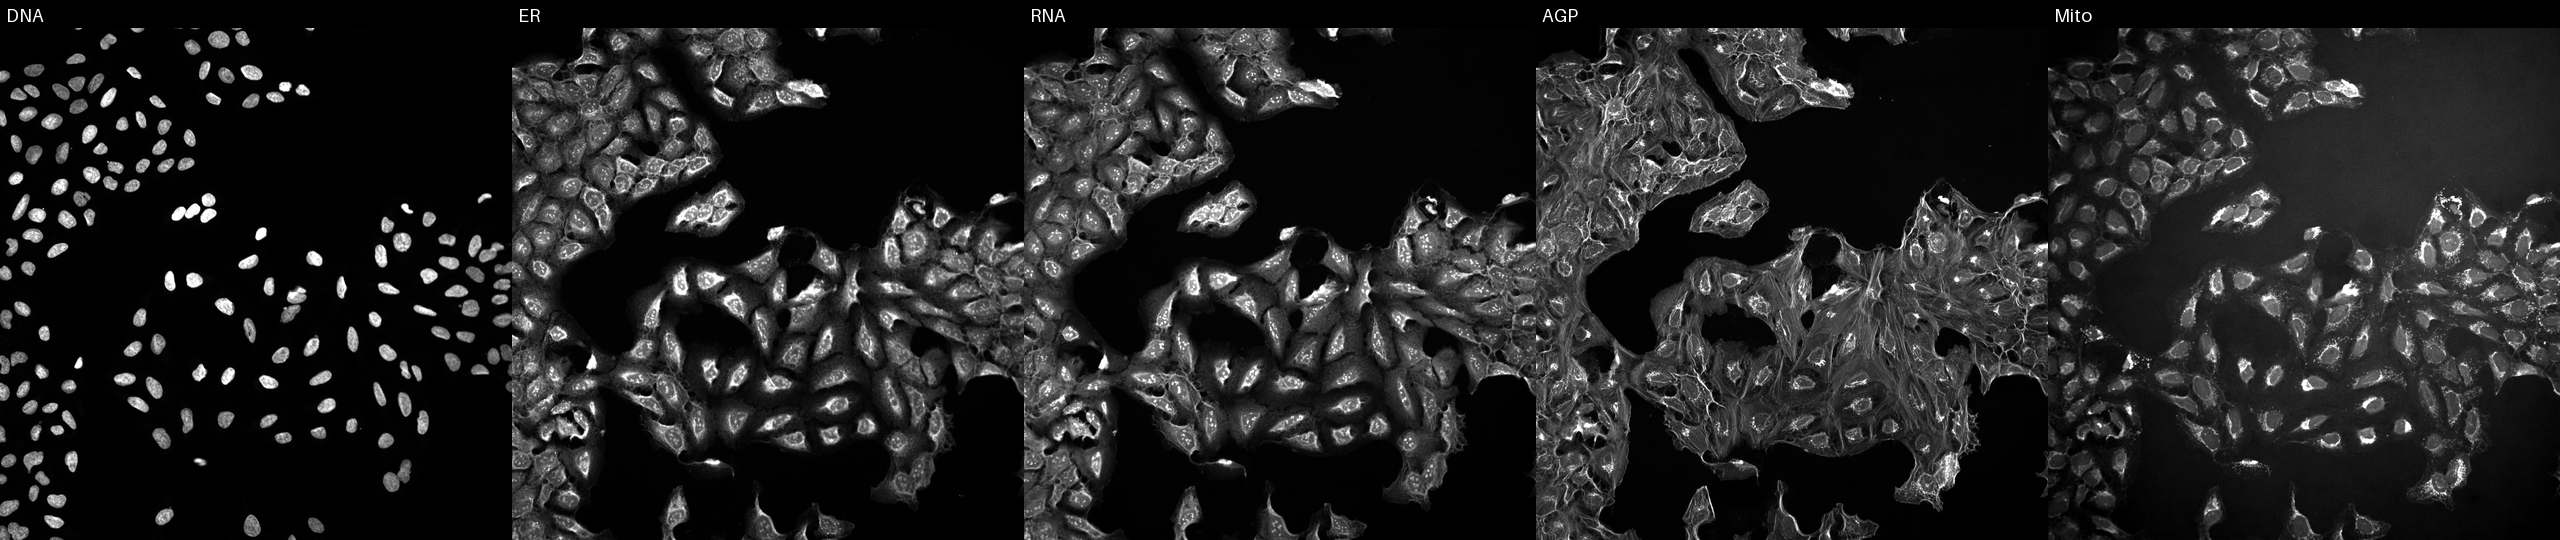
U2OS cells, Cell Painting assay, in an empty control well (no perturbation). Panels show, left to right, DNA (nuclei); ER (endoplasmic reticulum); RNA (nucleoli and cytoplasmic RNA); AGP (actin cytoskeleton, Golgi, and plasma membrane); Mito (mitochondria). Each panel is percentile-stretched 16-bit fluorescence. Source 10, plate Dest210531-152324, well A21.